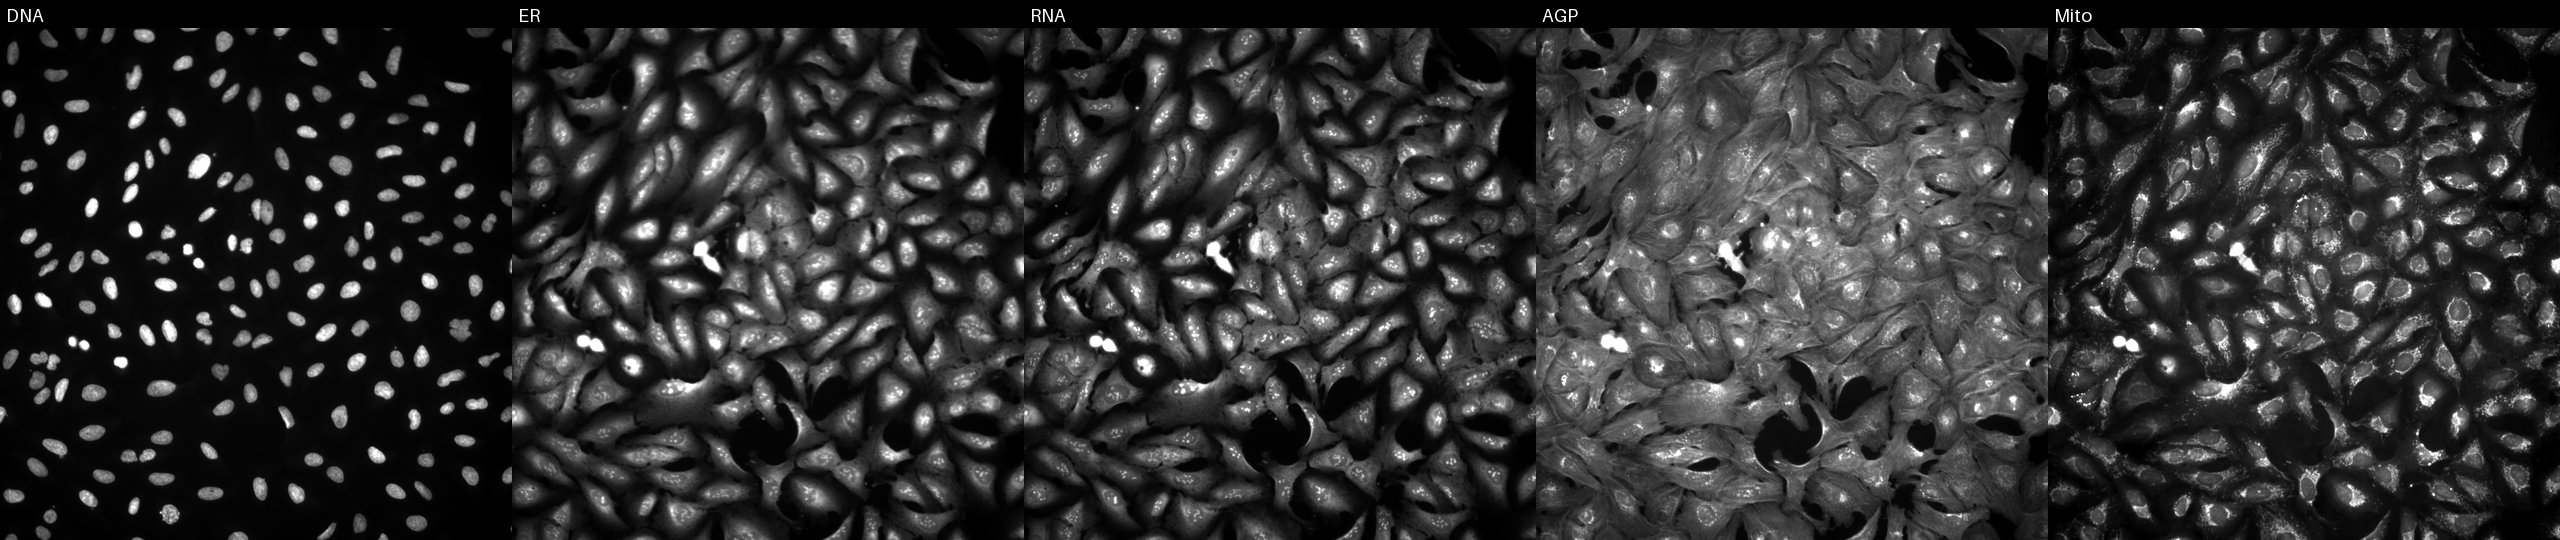
This image strip shows the five Cell Painting channels for a single field of U2OS cells transduced with a failed ORF construct (JUMP BAD CONSTRUCT marker) (JUMP id JCP2022_900001). Panels show, left to right, Hoechst 33342, concanavalin A, SYTO 14, phalloidin and WGA, MitoTracker.